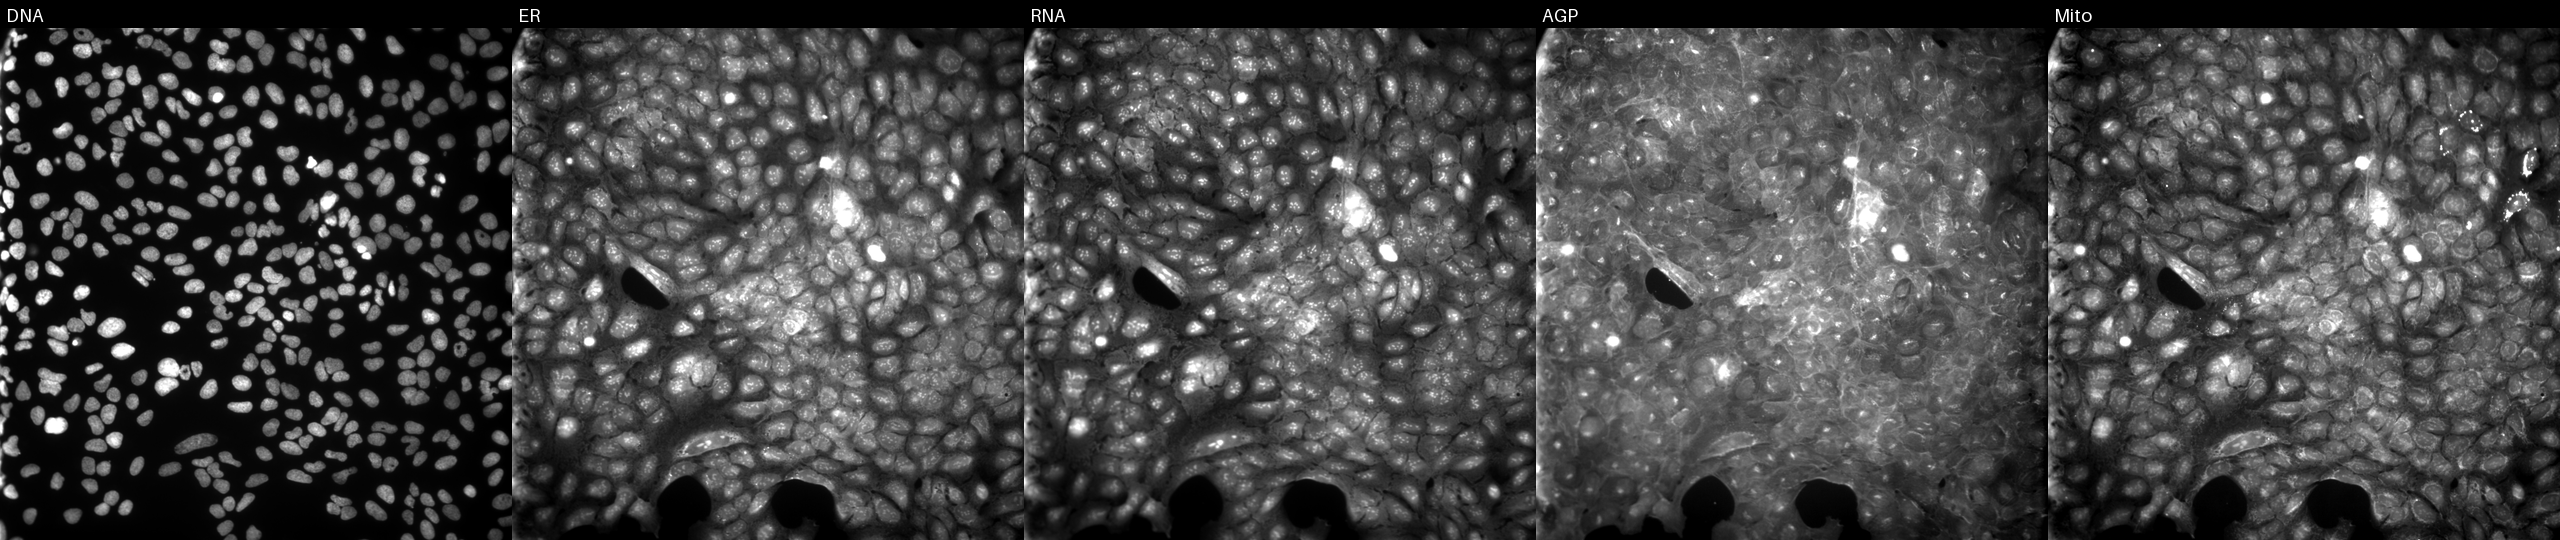
High-content fluorescence microscopy (Cell Painting). Cell line: U2OS. Perturbation: perturbed with a small-molecule compound (InChIKey VDEWCBLIGWPTEU-UHFFFAOYSA-N) [SMILES: COC(=O)c1cn(-c2ccccc2)nc1-c1ccc(OC)c(OC)c1] (JUMP id JCP2022_093191). From left to right: DNA, ER, RNA, AGP, and Mito.